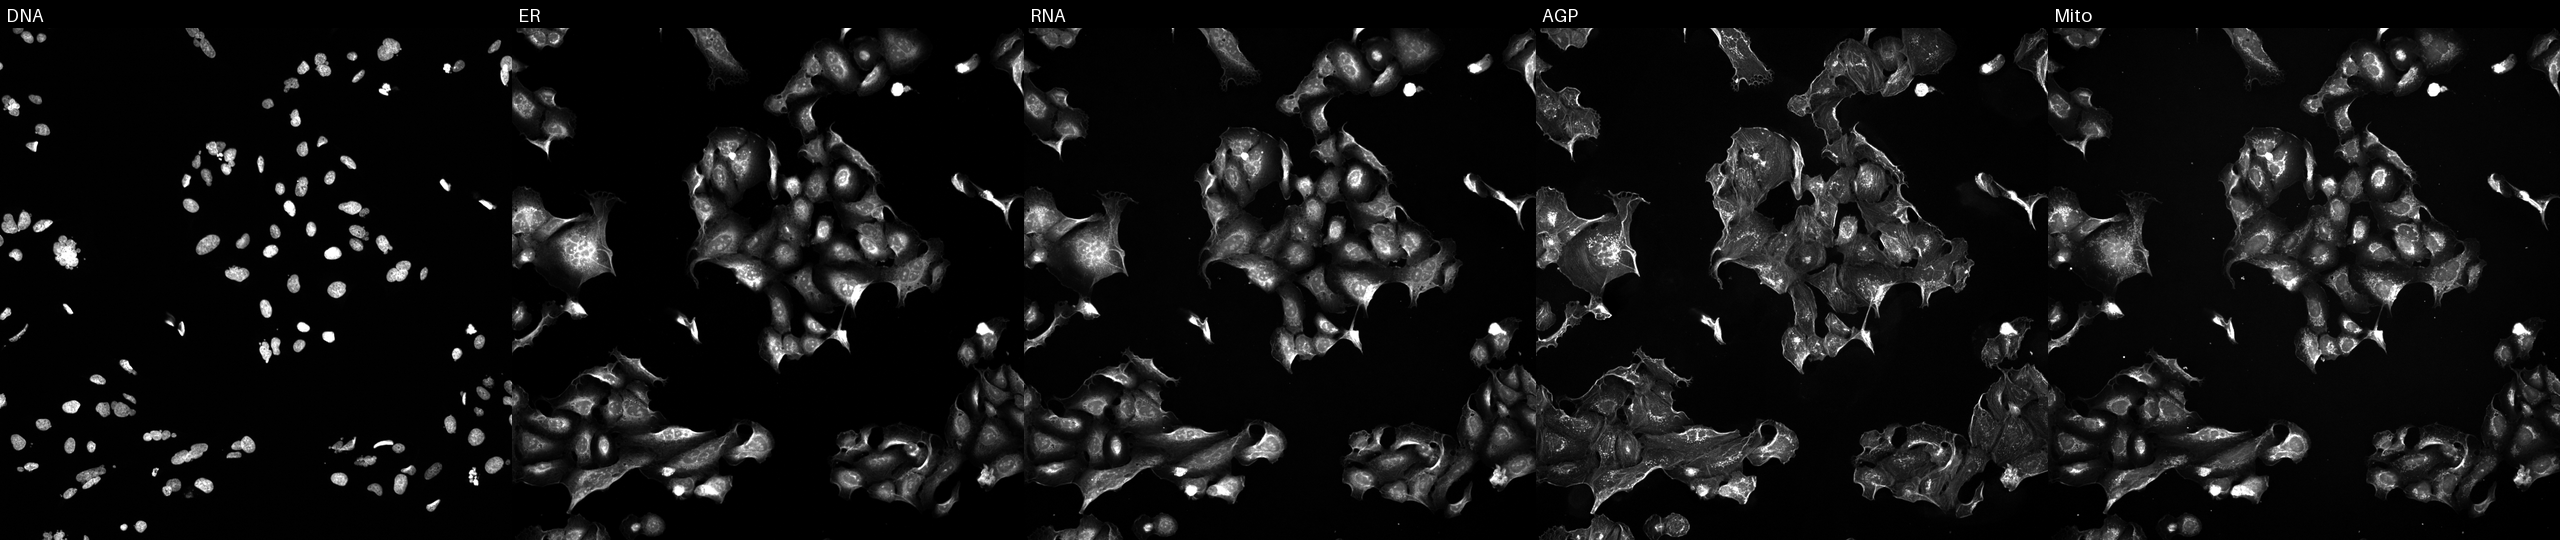
Five-channel Cell Painting image of U2OS cells exposed to a small-molecule compound (InChIKey TYICNWZIHUKHRU-UHFFFAOYSA-N) [SMILES: CCc1ccccc1NC(=O)C(CC)Oc1ccccc1-c1nnc(-c2ccccc2)o1]. The five panels, left to right, show DNA, ER, RNA, AGP, and Mito. Source 5, plate APTJUM105, well J04.